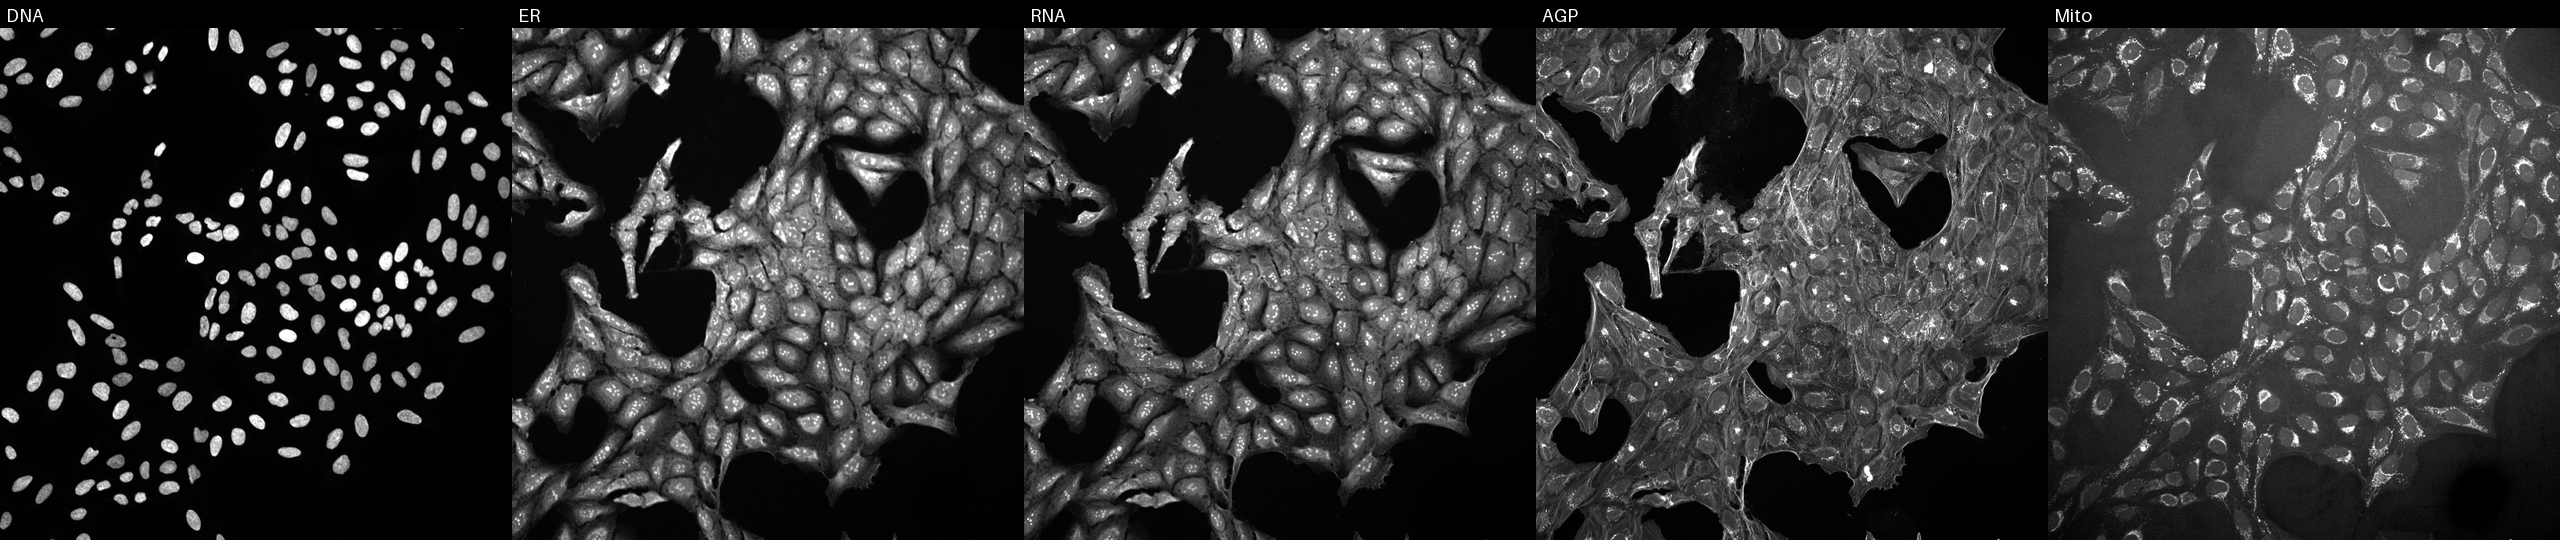
High-content fluorescence microscopy (Cell Painting). Cell line: U2OS. Perturbation: exposed to a small-molecule compound (InChIKey MGVIEQVJONXBSX-UHFFFAOYSA-N). Channels (left→right): DNA (nuclei); ER (endoplasmic reticulum); RNA (nucleoli and cytoplasmic RNA); AGP (actin cytoskeleton, Golgi, and plasma membrane); Mito (mitochondria). Source 10, plate Dest210531-152149, well A16.